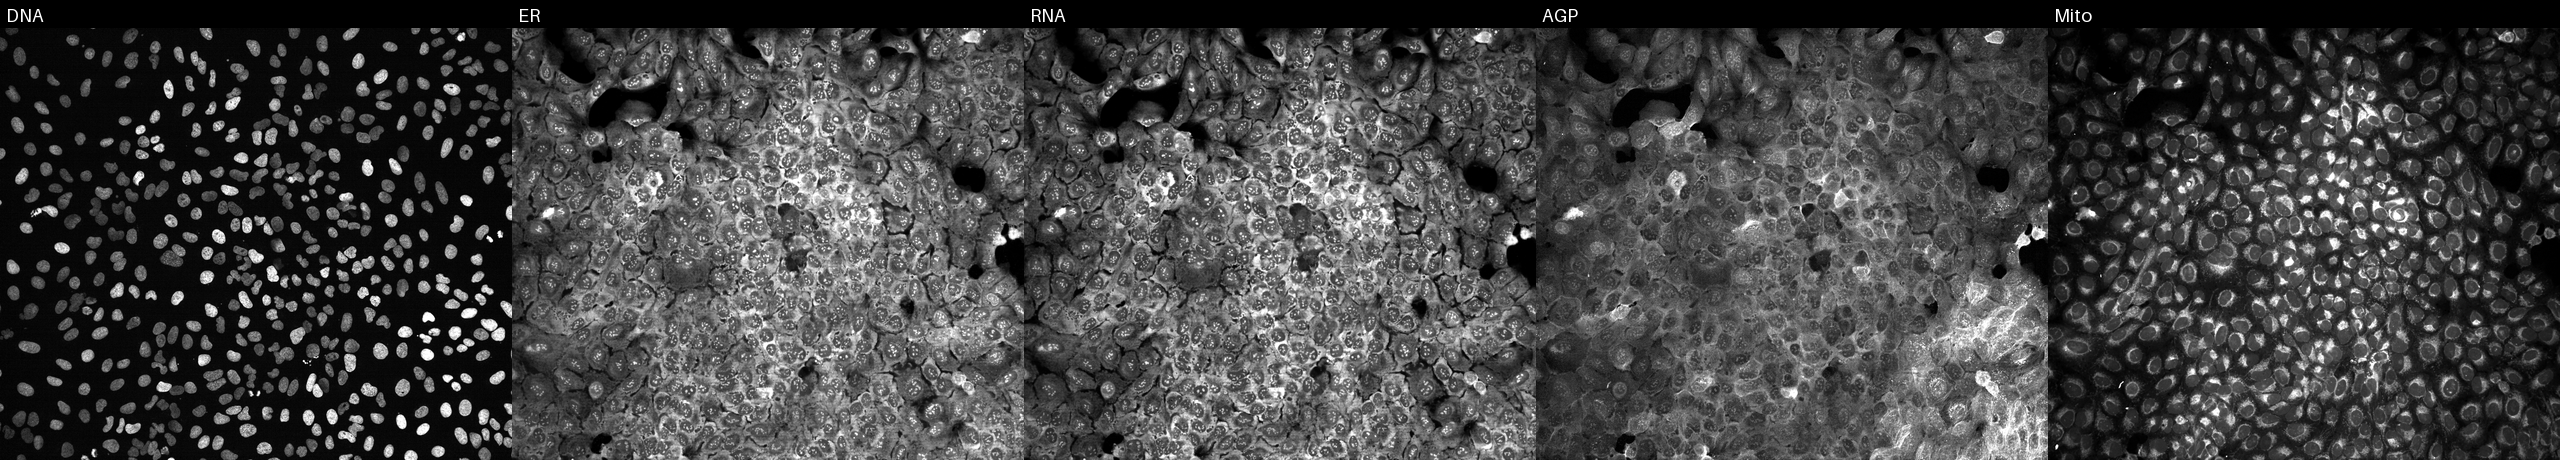
This image strip shows the five Cell Painting channels for a single field of U2OS cells with HMOX2 knocked out by CRISPR. Panels show, left to right, DNA, ER, RNA, AGP, and Mito.